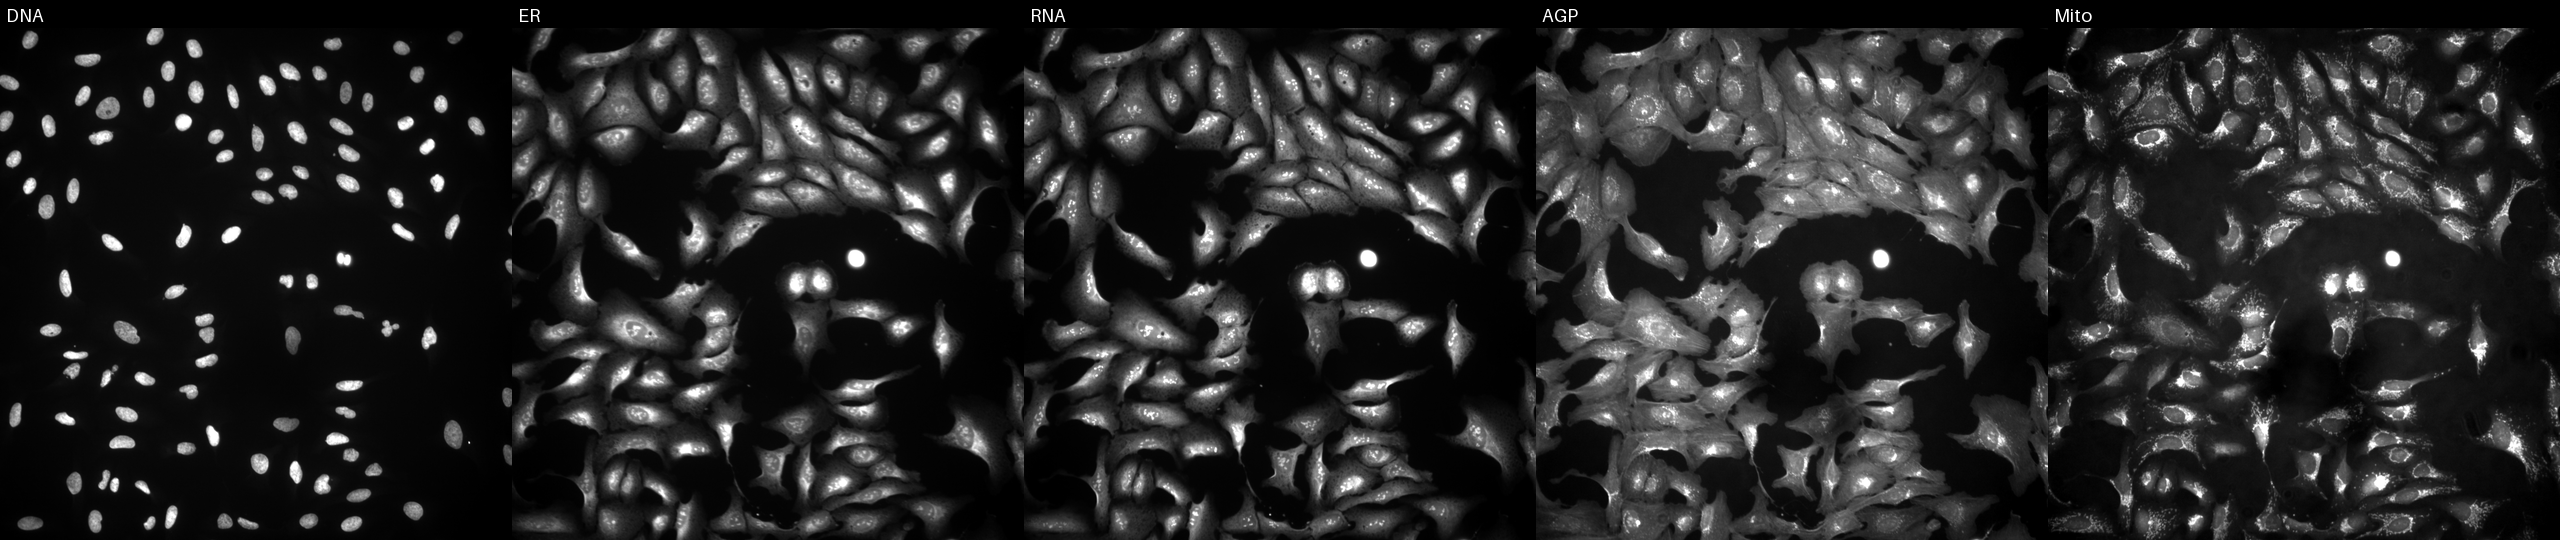
Channels (left→right): DNA (nuclei); ER (endoplasmic reticulum); RNA (nucleoli and cytoplasmic RNA); AGP (actin cytoskeleton, Golgi, and plasma membrane); Mito (mitochondria). U2OS osteosarcoma cells with CAPN2 overexpressed (ORF) (JUMP id JCP2022_905544). Cell Painting assay, JUMP-CP dataset. Source 4, plate BR00124790, well J09.